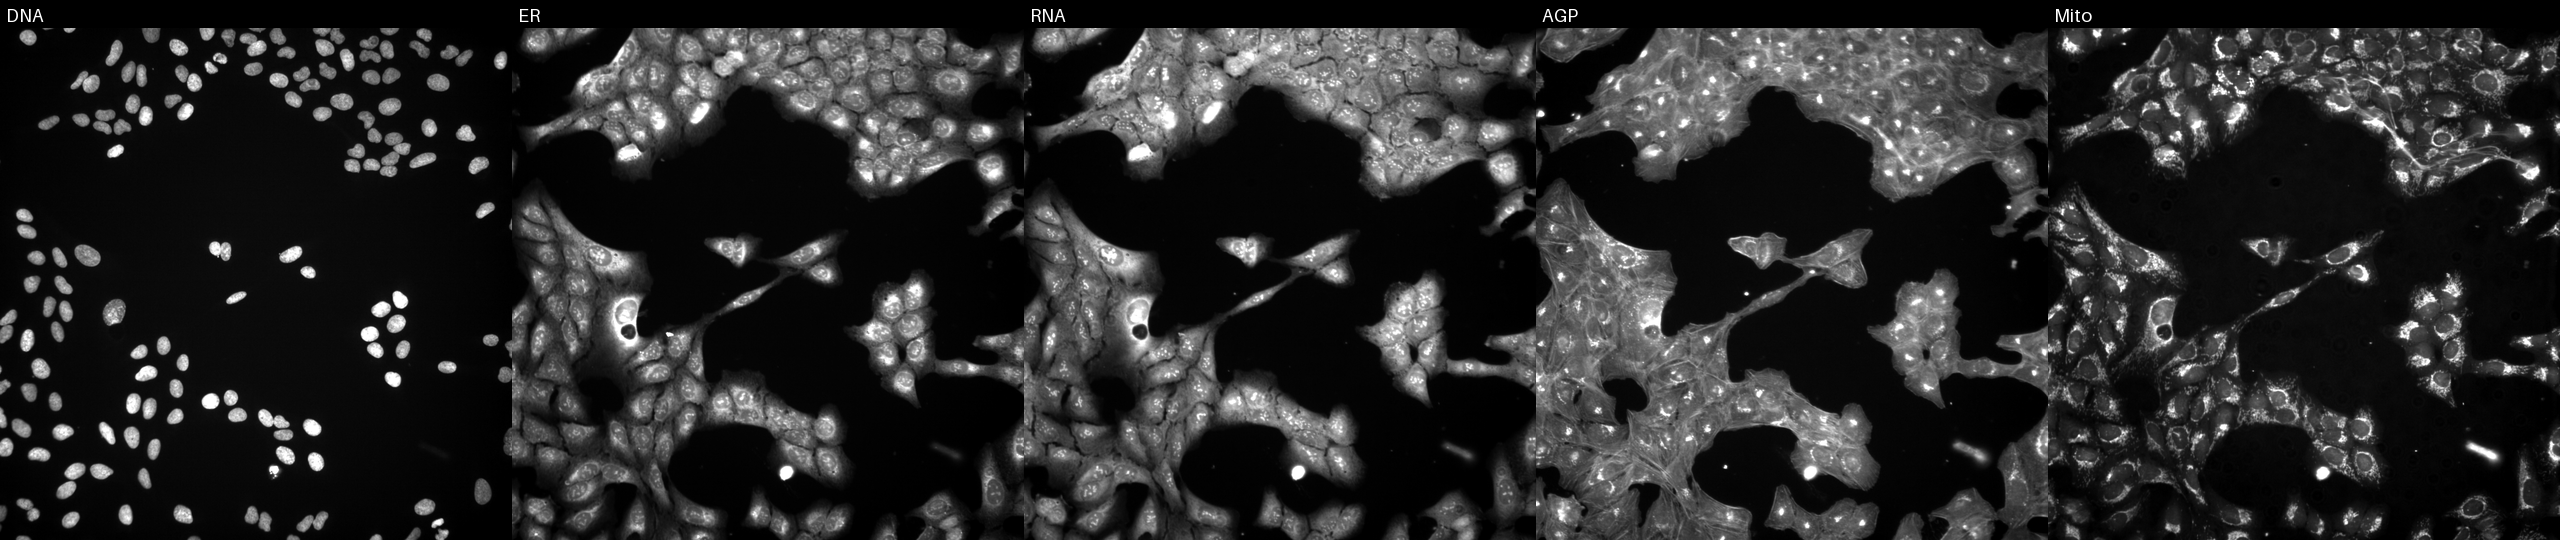
U2OS cells, Cell Painting assay, exposed to DMSO alone as a negative control (JUMP id JCP2022_033924). Channels (left→right): DNA, ER, RNA, AGP, and Mito. Each panel is percentile-stretched 16-bit fluorescence. Source 3, plate JCPQC052, well H22.